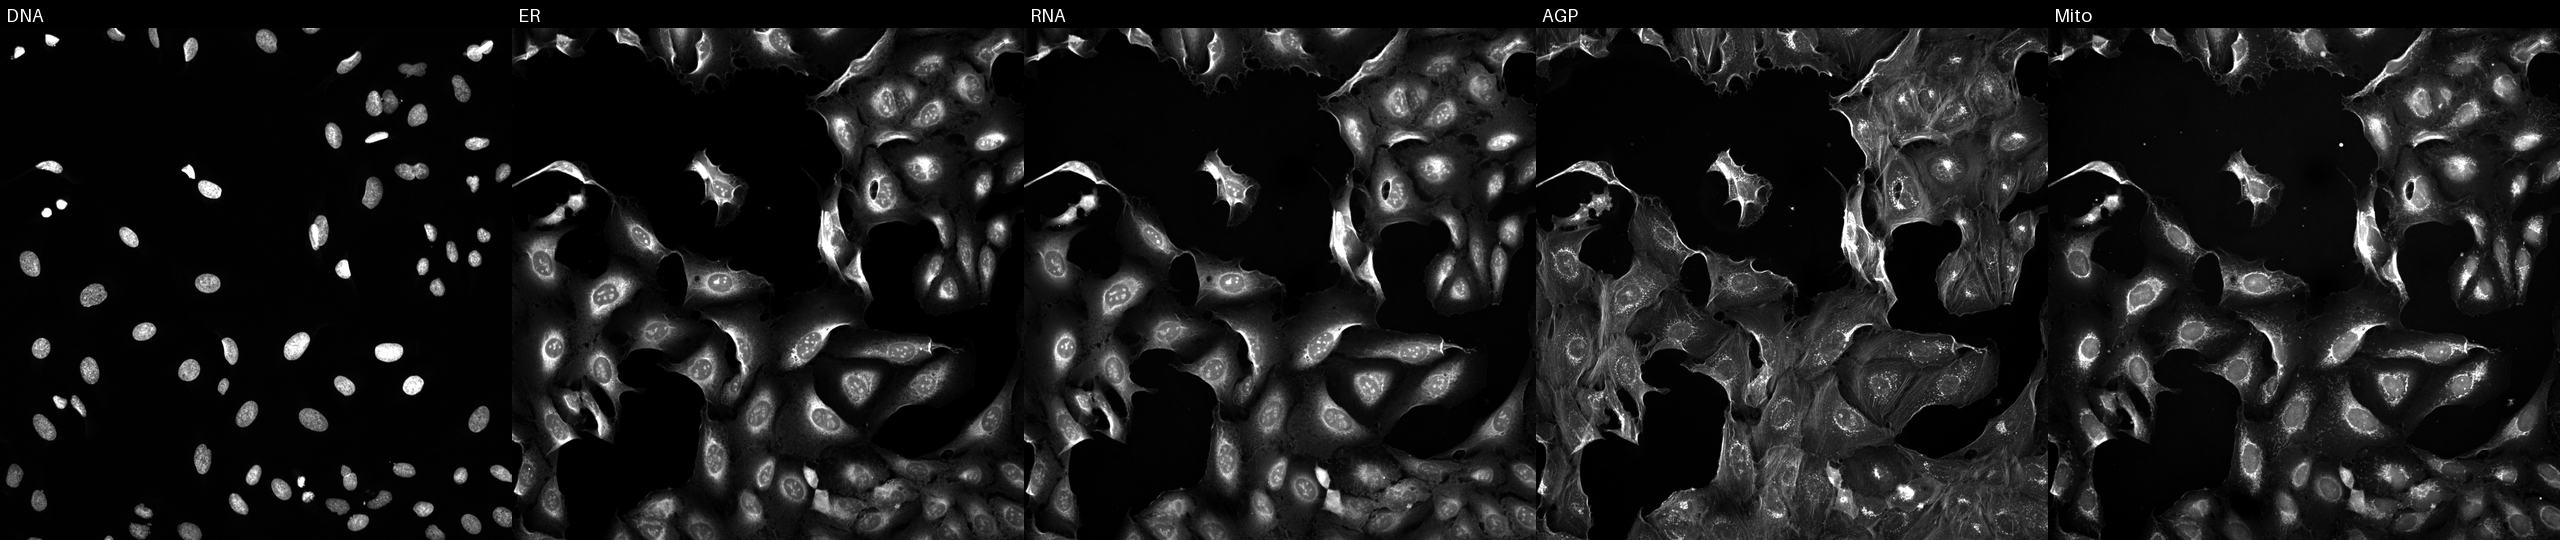
This image strip shows the five Cell Painting channels for a single field of U2OS cells perturbed with a small-molecule compound (InChIKey CAOWNCTTWGSKDO-UHFFFAOYSA-N). The five panels, left to right, show DNA (nuclei); ER (endoplasmic reticulum); RNA (nucleoli and cytoplasmic RNA); AGP (actin cytoskeleton, Golgi, and plasma membrane); Mito (mitochondria).